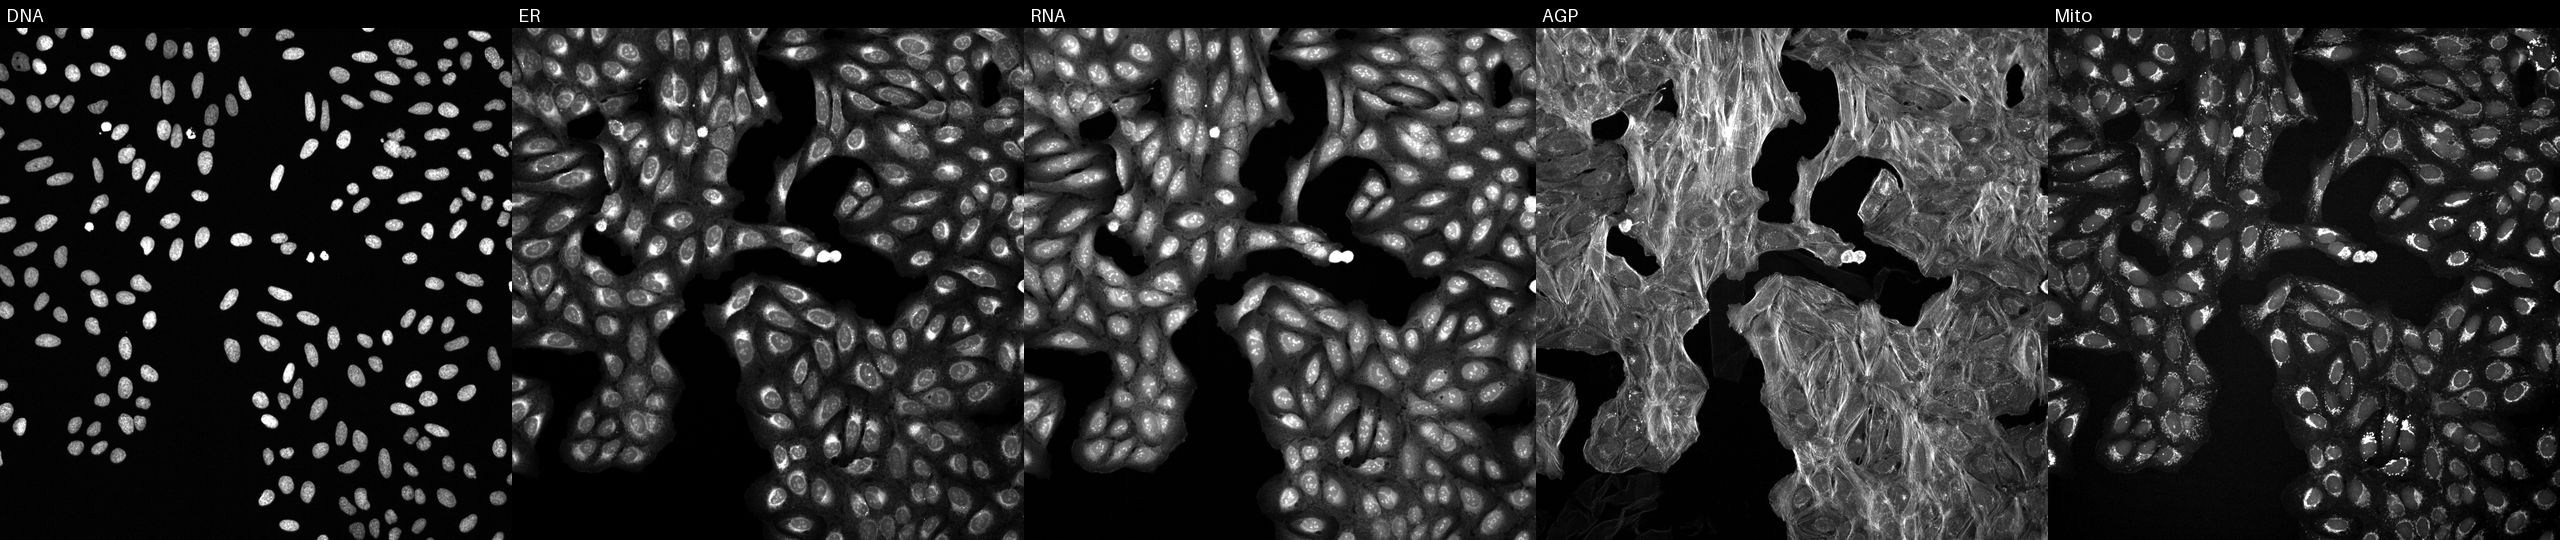
U2OS cells, Cell Painting assay, treated with a small-molecule compound. Panels show, left to right, Hoechst 33342, concanavalin A, SYTO 14, phalloidin and WGA, MitoTracker. Each panel is percentile-stretched 16-bit fluorescence. Source 6, plate 110000293083, well H08.